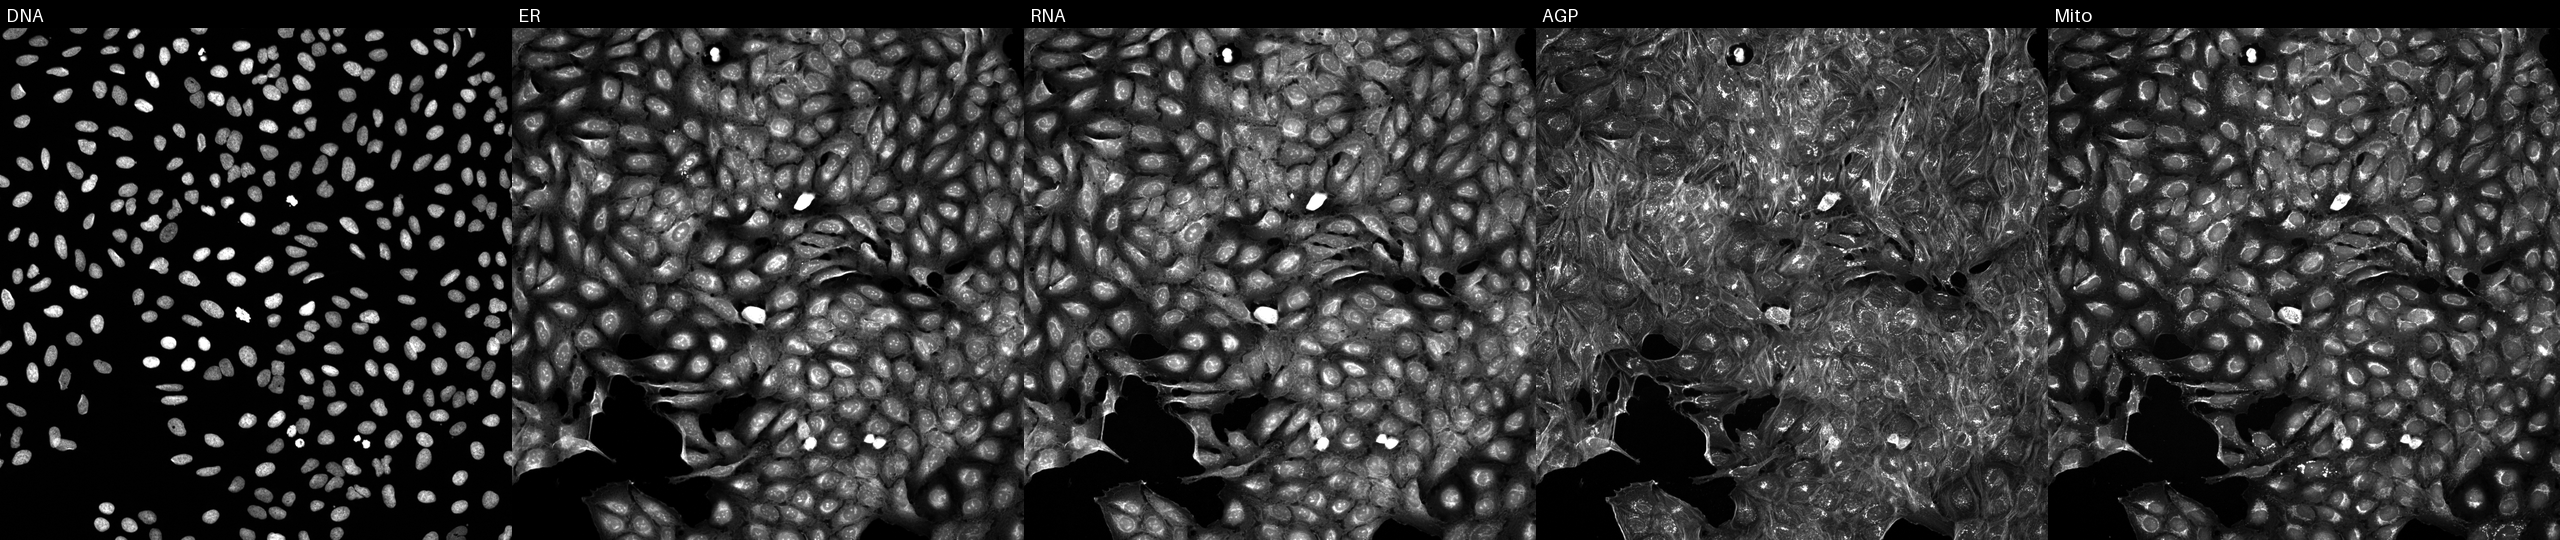
High-content fluorescence microscopy (Cell Painting). Cell line: U2OS. Perturbation: exposed to a small-molecule compound (InChIKey WLLFSUWZVOMLBG-UHFFFAOYSA-N). From left to right: DNA, ER, RNA, AGP, and Mito.